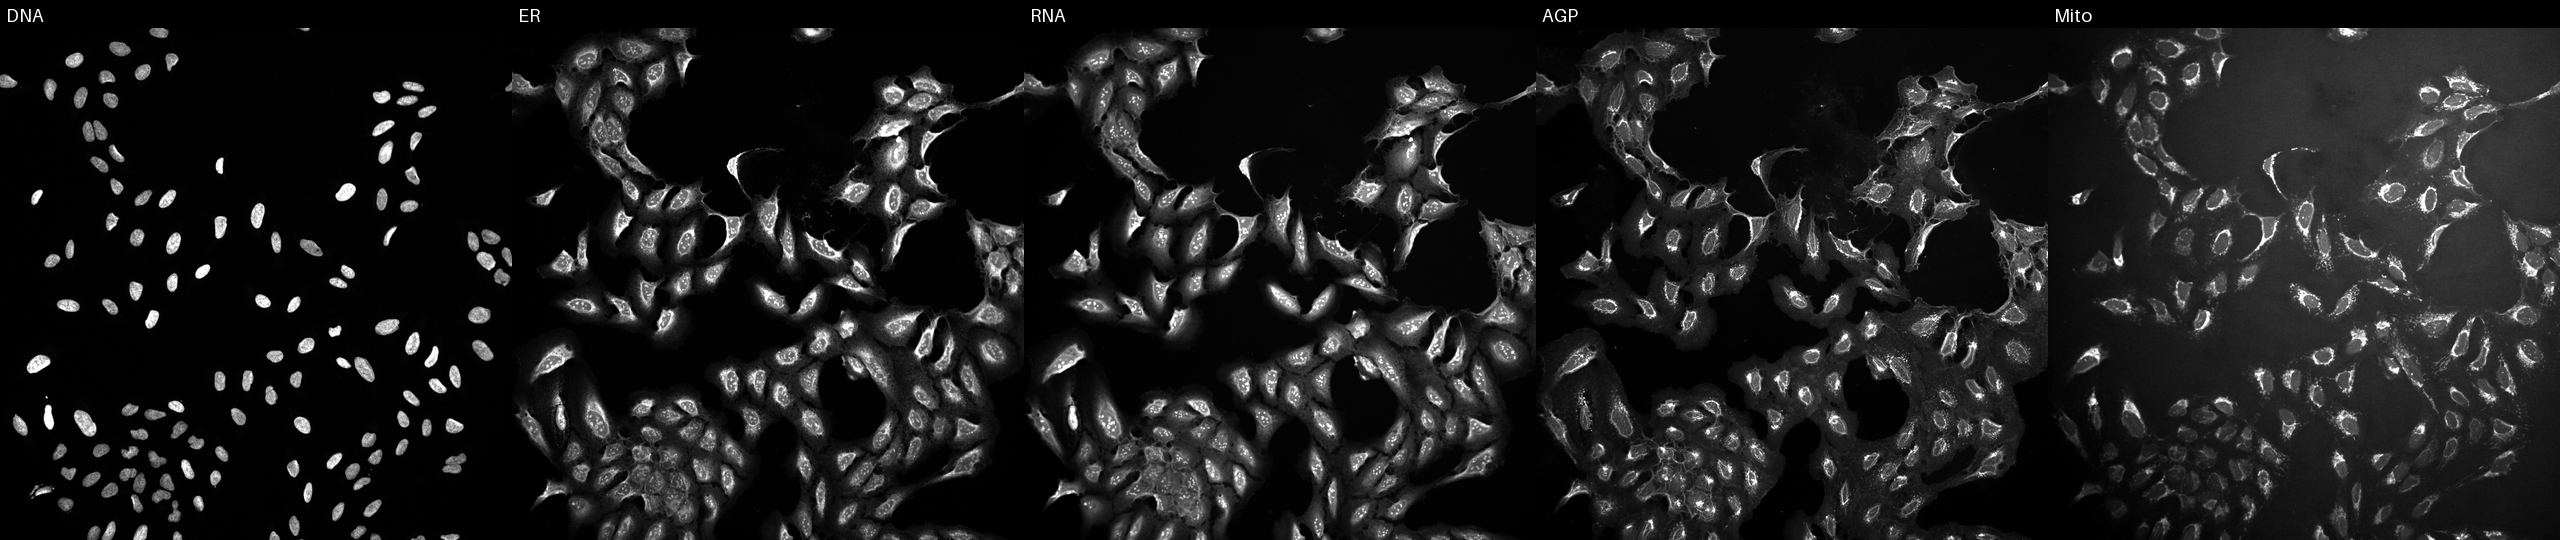
Five-channel Cell Painting image of U2OS cells perturbed with a small-molecule compound. Panels show, left to right, Hoechst 33342, concanavalin A, SYTO 14, phalloidin and WGA, MitoTracker.